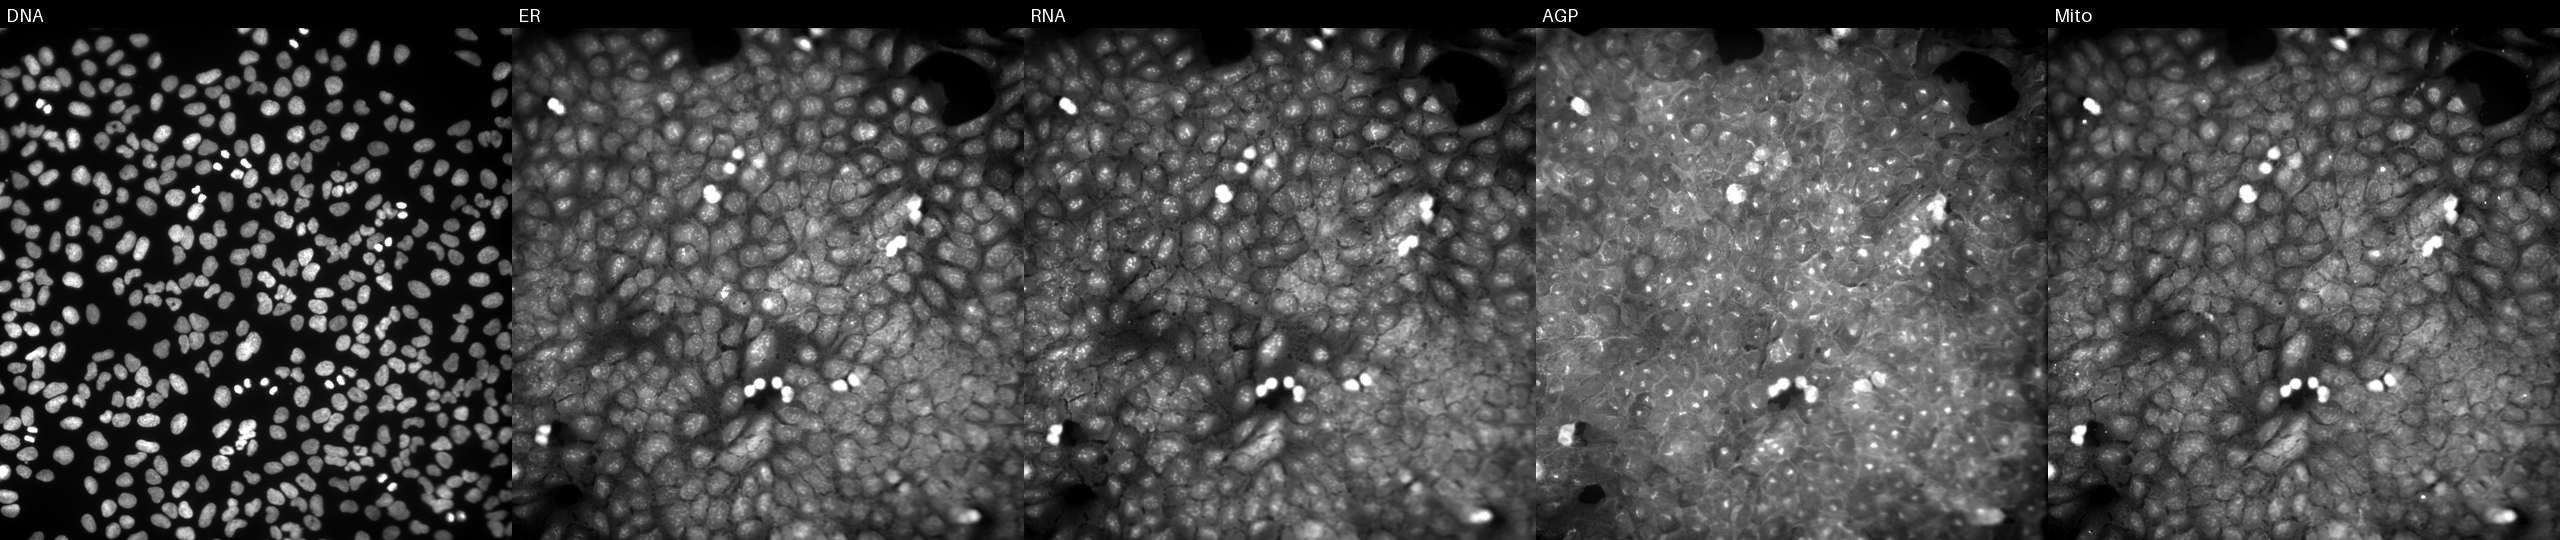
JUMP Cell Painting — COMPOUND plate. U2OS cells perturbed with a small-molecule compound (JUMP id JCP2022_082862). Panels show, left to right, DNA (nuclei); ER (endoplasmic reticulum); RNA (nucleoli and cytoplasmic RNA); AGP (actin cytoskeleton, Golgi, and plasma membrane); Mito (mitochondria). Source 9, plate GR00003381, well AE32.